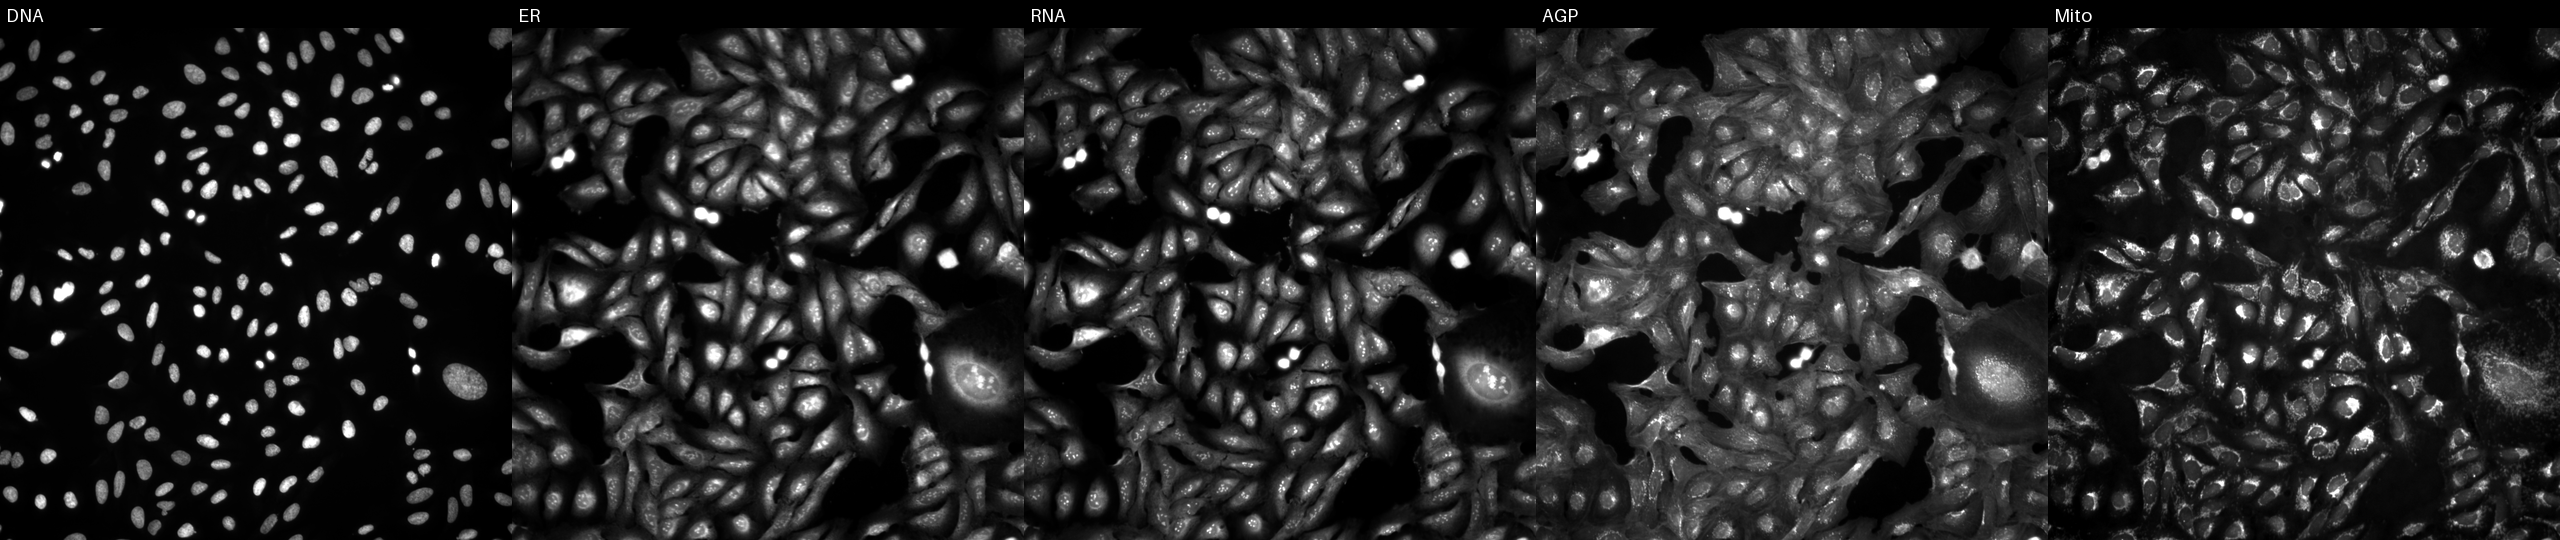
High-content fluorescence microscopy (Cell Painting). Cell line: U2OS. Perturbation: in an empty control well (no perturbation) (JUMP id JCP2022_999999). Panels show, left to right, DNA, ER, RNA, AGP, and Mito. Source 4, plate BR00124793, well I07.